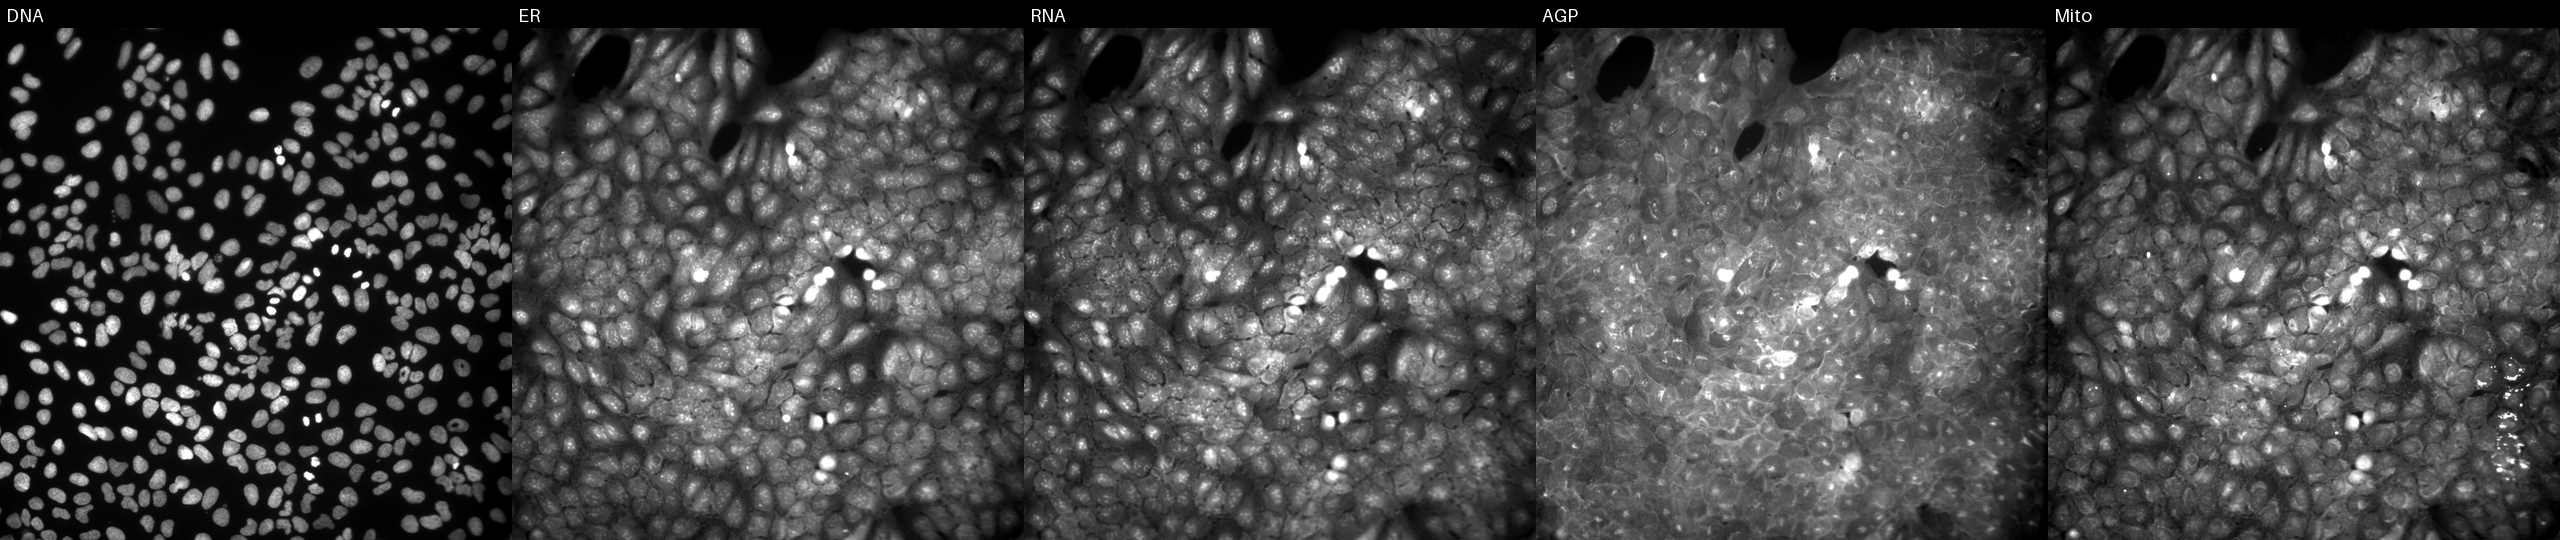
This image strip shows the five Cell Painting channels for a single field of U2OS cells exposed to a small-molecule compound (InChIKey UHJRNFKLYYMVAT-UHFFFAOYSA-N). The five panels, left to right, show DNA (nuclei); ER (endoplasmic reticulum); RNA (nucleoli and cytoplasmic RNA); AGP (actin cytoskeleton, Golgi, and plasma membrane); Mito (mitochondria).